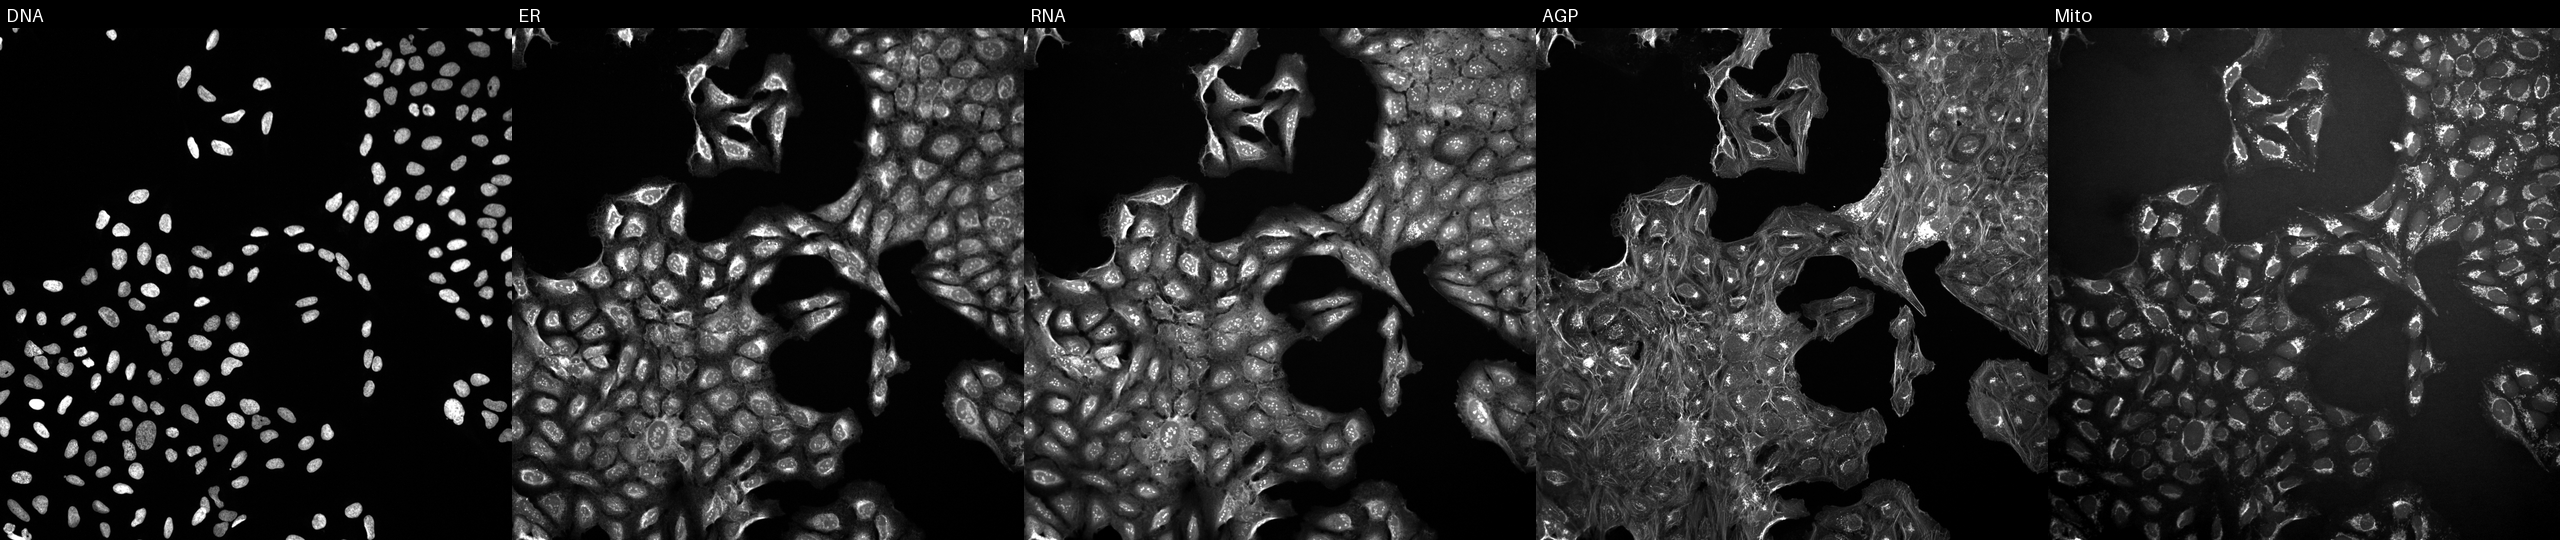
U2OS cells, Cell Painting assay, perturbed with a small-molecule compound (InChIKey PWTREKMBBAHZDI-UHFFFAOYSA-N) [SMILES: O=C(c1ccc2nccnc2c1)N1CC2CCC1CN(C1CCOCC1)C2] (JUMP id JCP2022_071488). The five panels, left to right, show DNA, ER, RNA, AGP, and Mito. Each panel is percentile-stretched 16-bit fluorescence.